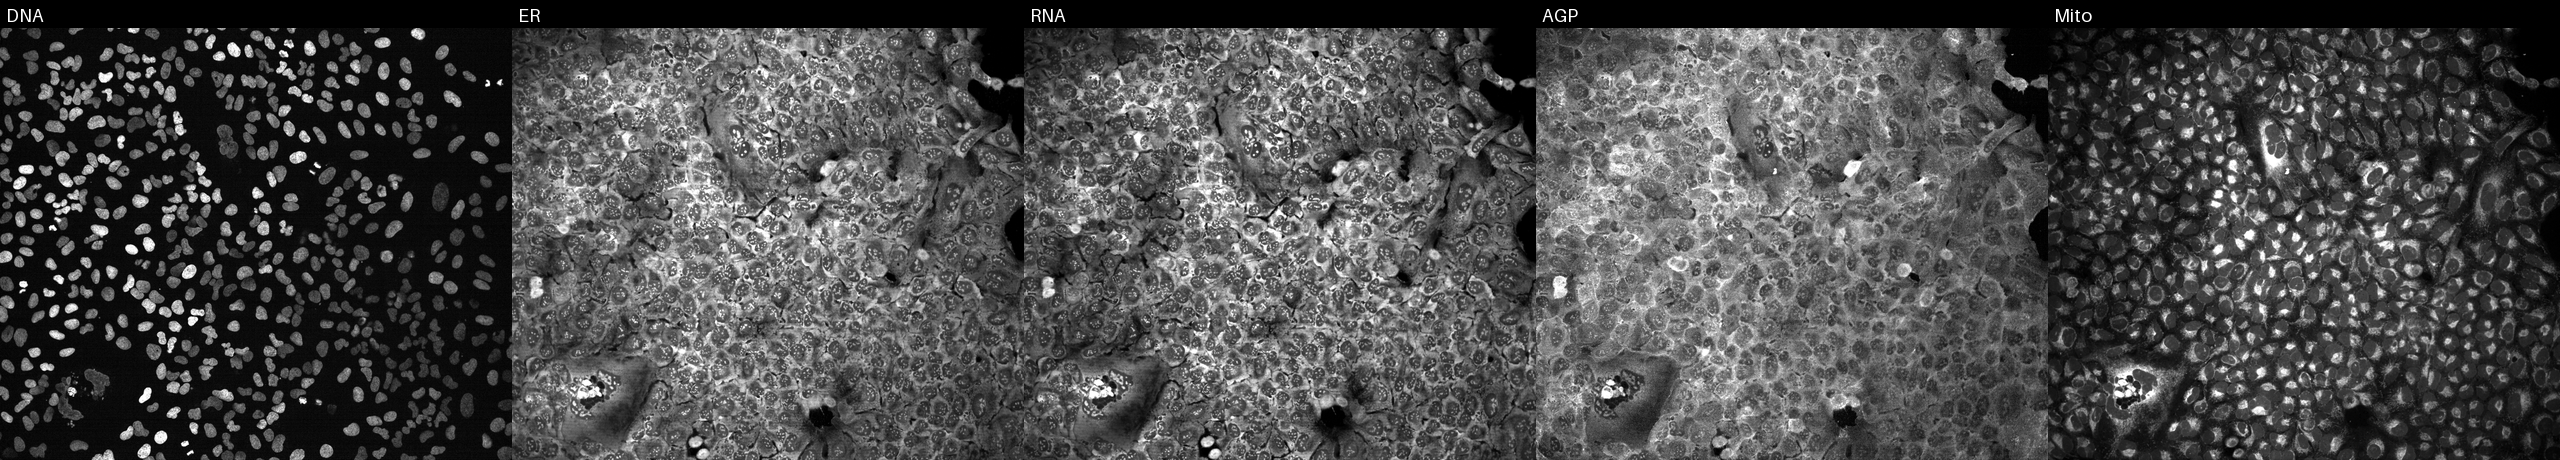
JUMP Cell Painting — CRISPR plate. U2OS cells following CRISPR knockout of ACOX3 (JUMP id JCP2022_800127). Channels (left→right): DNA (nuclei); ER (endoplasmic reticulum); RNA (nucleoli and cytoplasmic RNA); AGP (actin cytoskeleton, Golgi, and plasma membrane); Mito (mitochondria).